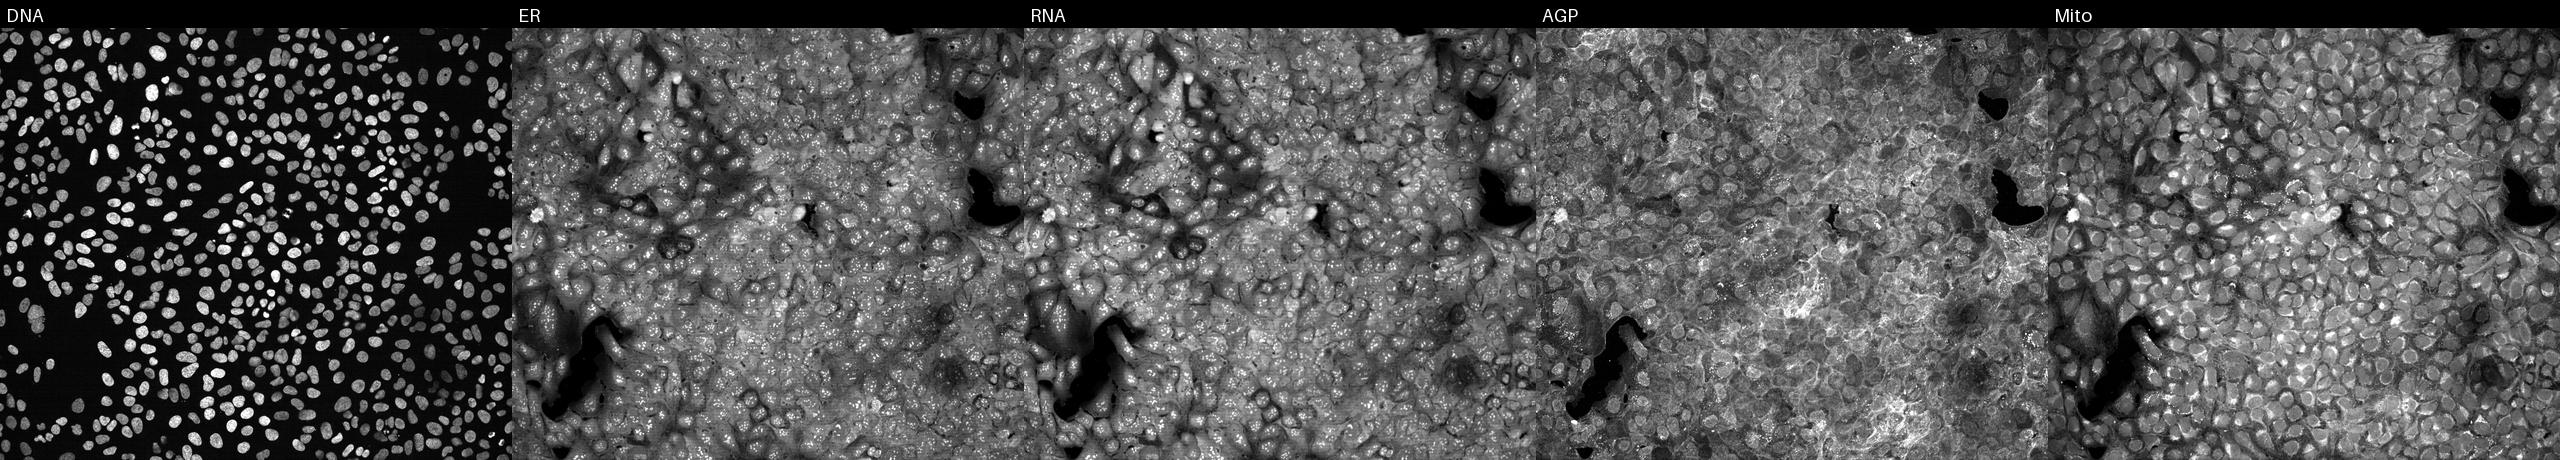
The five panels, left to right, show Hoechst 33342, concanavalin A, SYTO 14, phalloidin and WGA, MitoTracker. U2OS osteosarcoma cells exposed to the positive-control compound LY2109761 (JUMP id JCP2022_035095). Cell Painting assay, JUMP-CP dataset. Source 13, plate CP-CC9-R1-02, well E01.